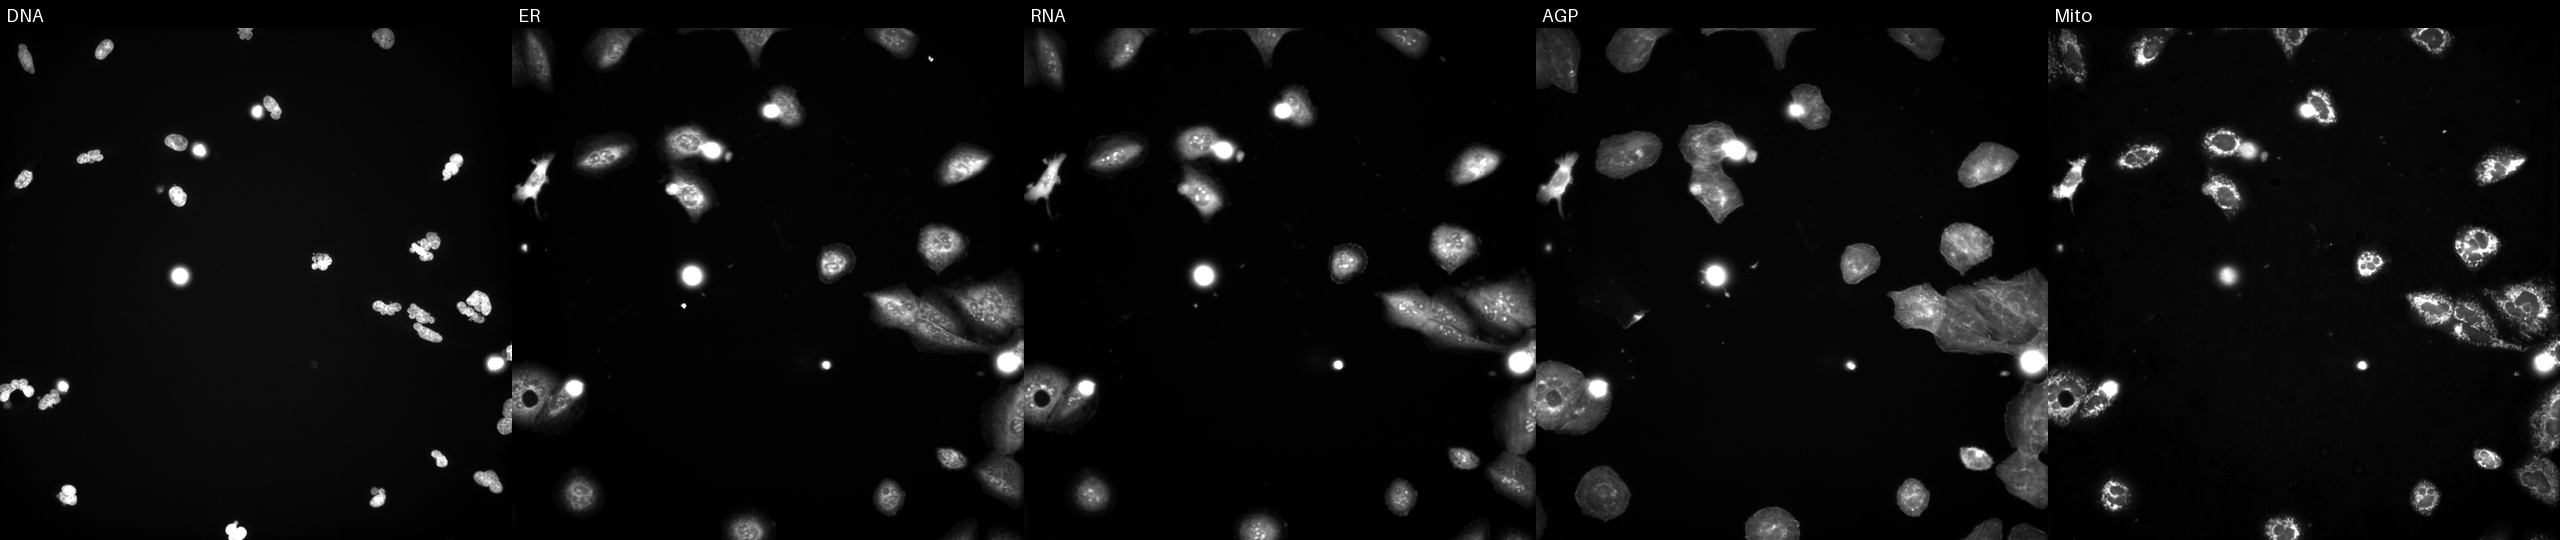
The five panels, left to right, show DNA (nuclei); ER (endoplasmic reticulum); RNA (nucleoli and cytoplasmic RNA); AGP (actin cytoskeleton, Golgi, and plasma membrane); Mito (mitochondria). U2OS osteosarcoma cells treated with a small-molecule compound (JUMP id JCP2022_012198). Cell Painting assay, JUMP-CP dataset.